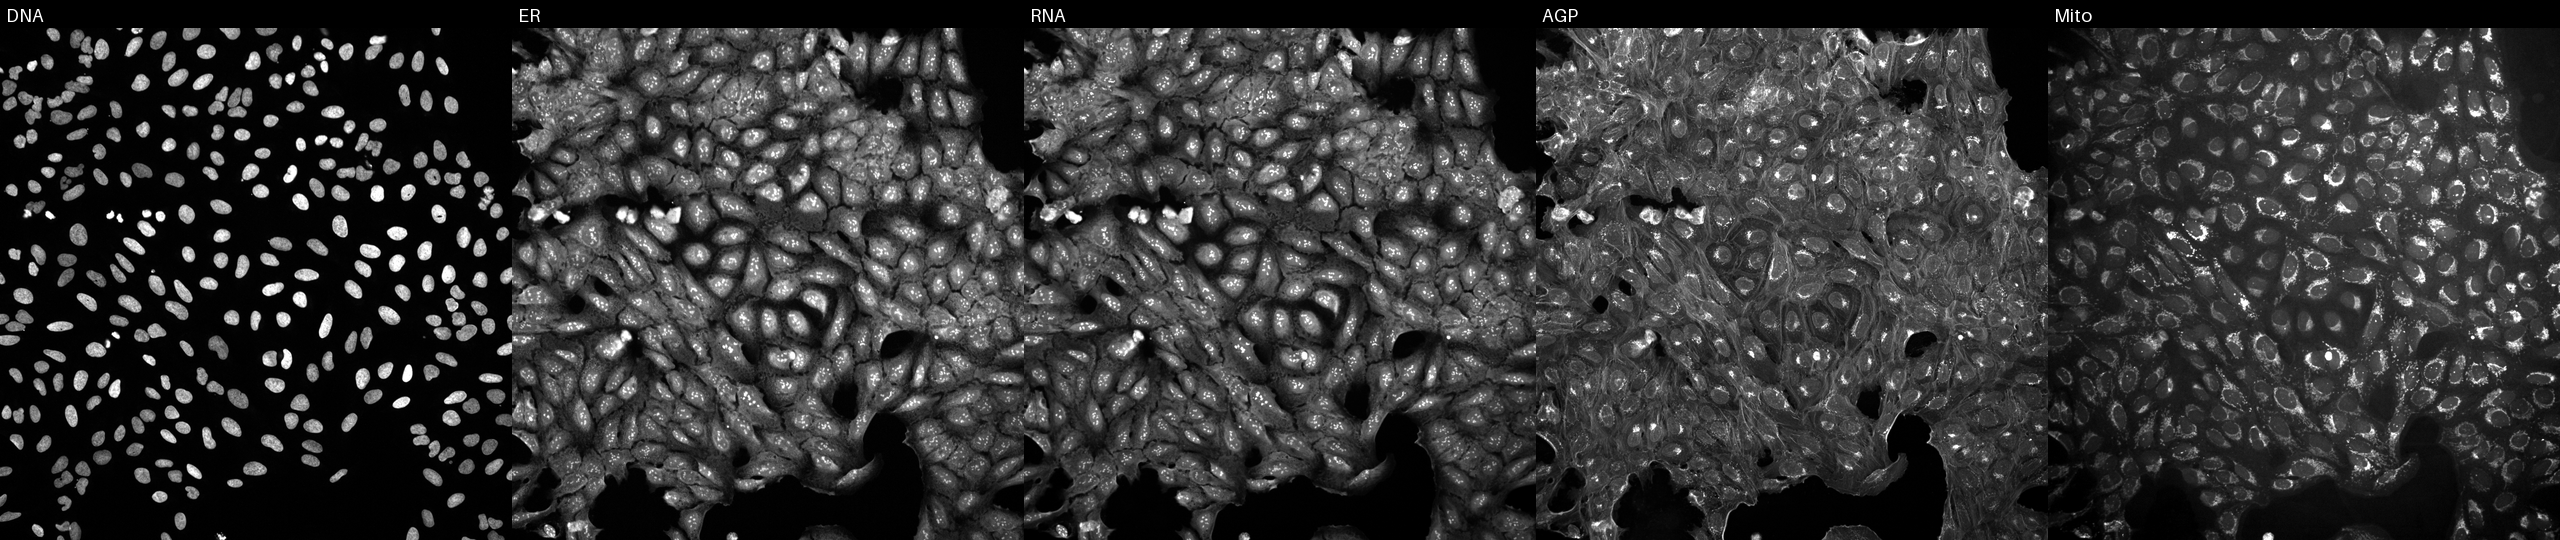
This image strip shows the five Cell Painting channels for a single field of U2OS cells treated with DMSO vehicle only (negative control) (JUMP id JCP2022_033924). Channels (left→right): DNA, ER, RNA, AGP, and Mito.